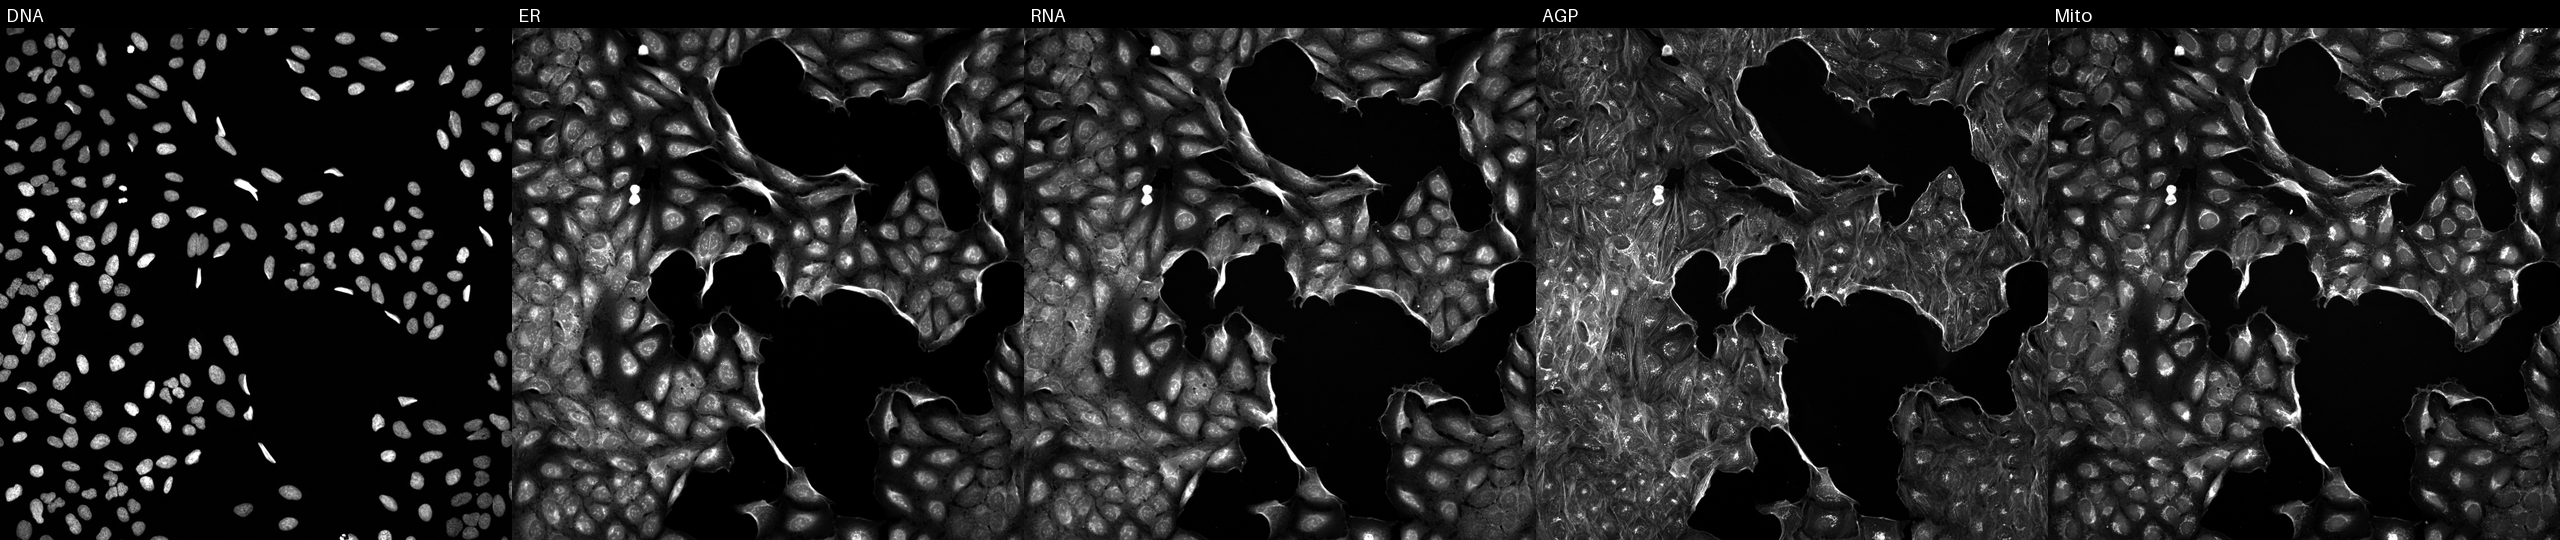
U2OS cells, Cell Painting assay, exposed to DMSO alone as a negative control. Panels show, left to right, DNA (nuclei); ER (endoplasmic reticulum); RNA (nucleoli and cytoplasmic RNA); AGP (actin cytoskeleton, Golgi, and plasma membrane); Mito (mitochondria). Each panel is percentile-stretched 16-bit fluorescence.